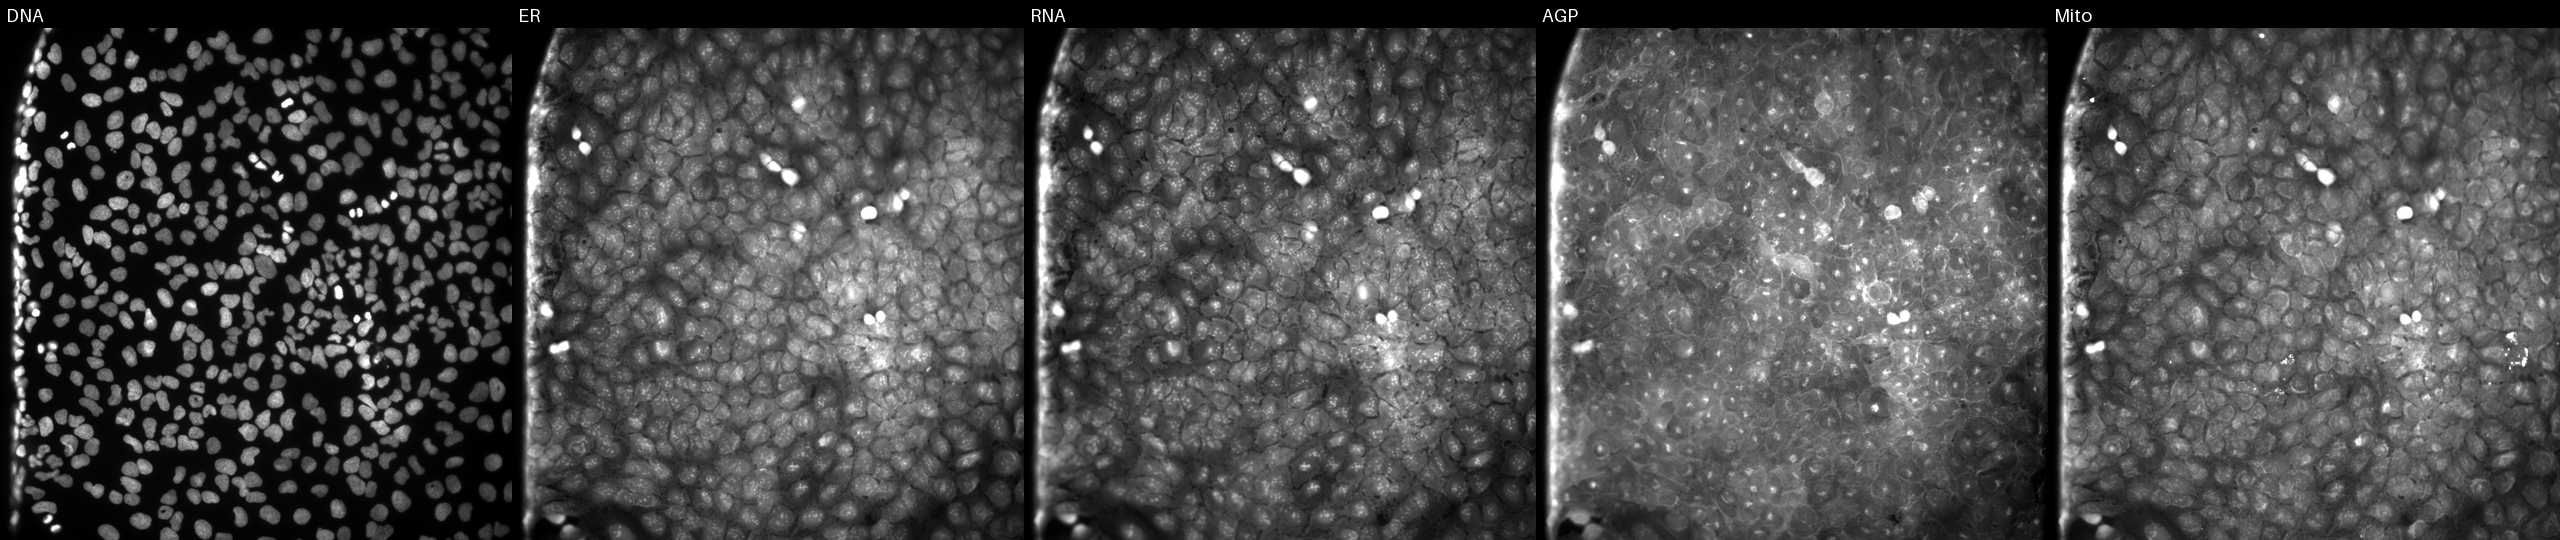
This image strip shows the five Cell Painting channels for a single field of U2OS cells treated with a small-molecule compound (InChIKey JBHRBFPAOPVRHM-UHFFFAOYSA-N) (JUMP id JCP2022_038667). The five panels, left to right, show Hoechst 33342, concanavalin A, SYTO 14, phalloidin and WGA, MitoTracker. Source 9, plate GR00003382, well T06.